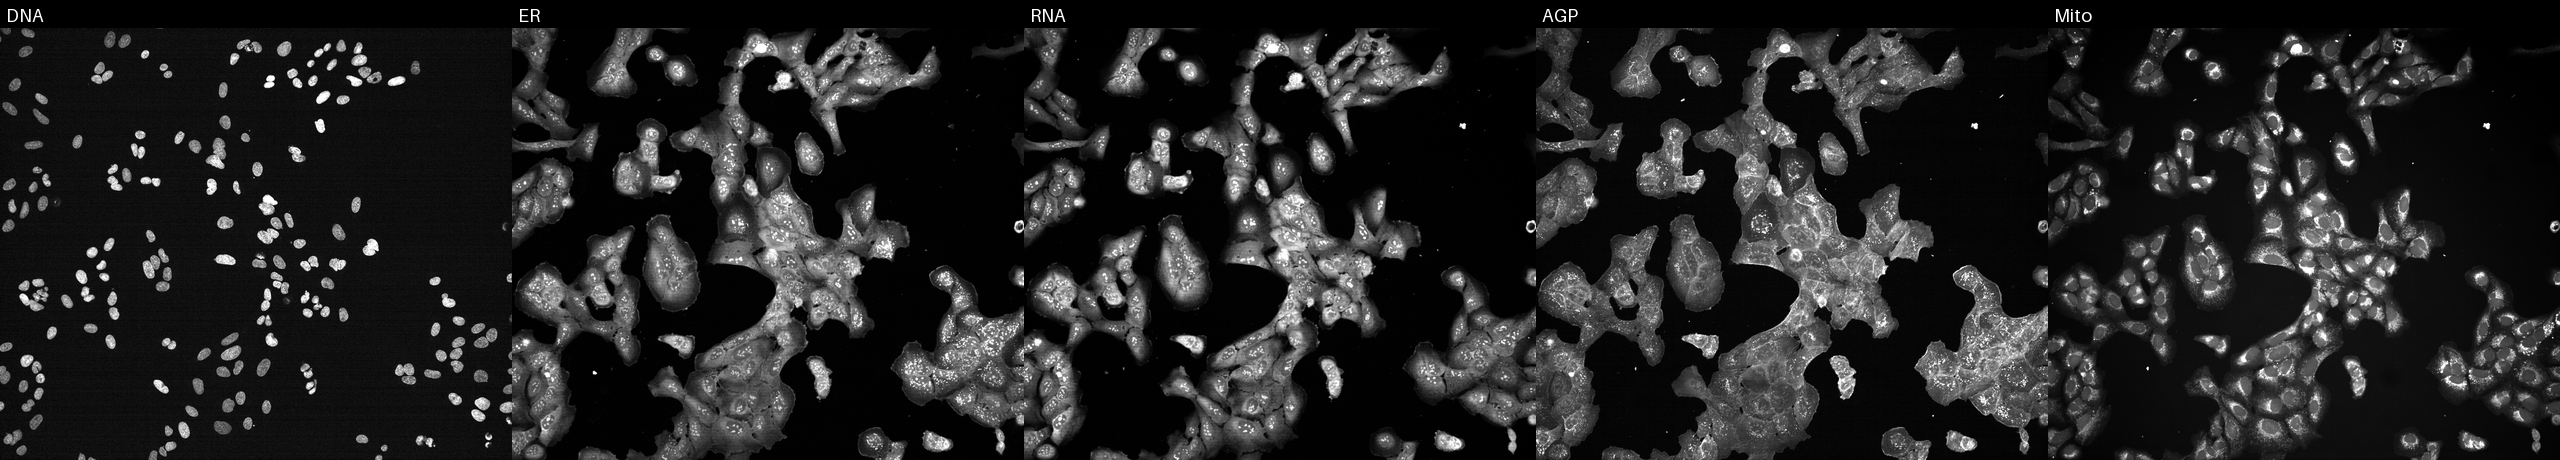
From left to right: DNA, ER, RNA, AGP, and Mito. U2OS osteosarcoma cells perturbed with a small-molecule compound (InChIKey MAKMQGKJURAJEN-UHFFFAOYSA-N) (JUMP id JCP2022_052870). Cell Painting assay, JUMP-CP dataset.